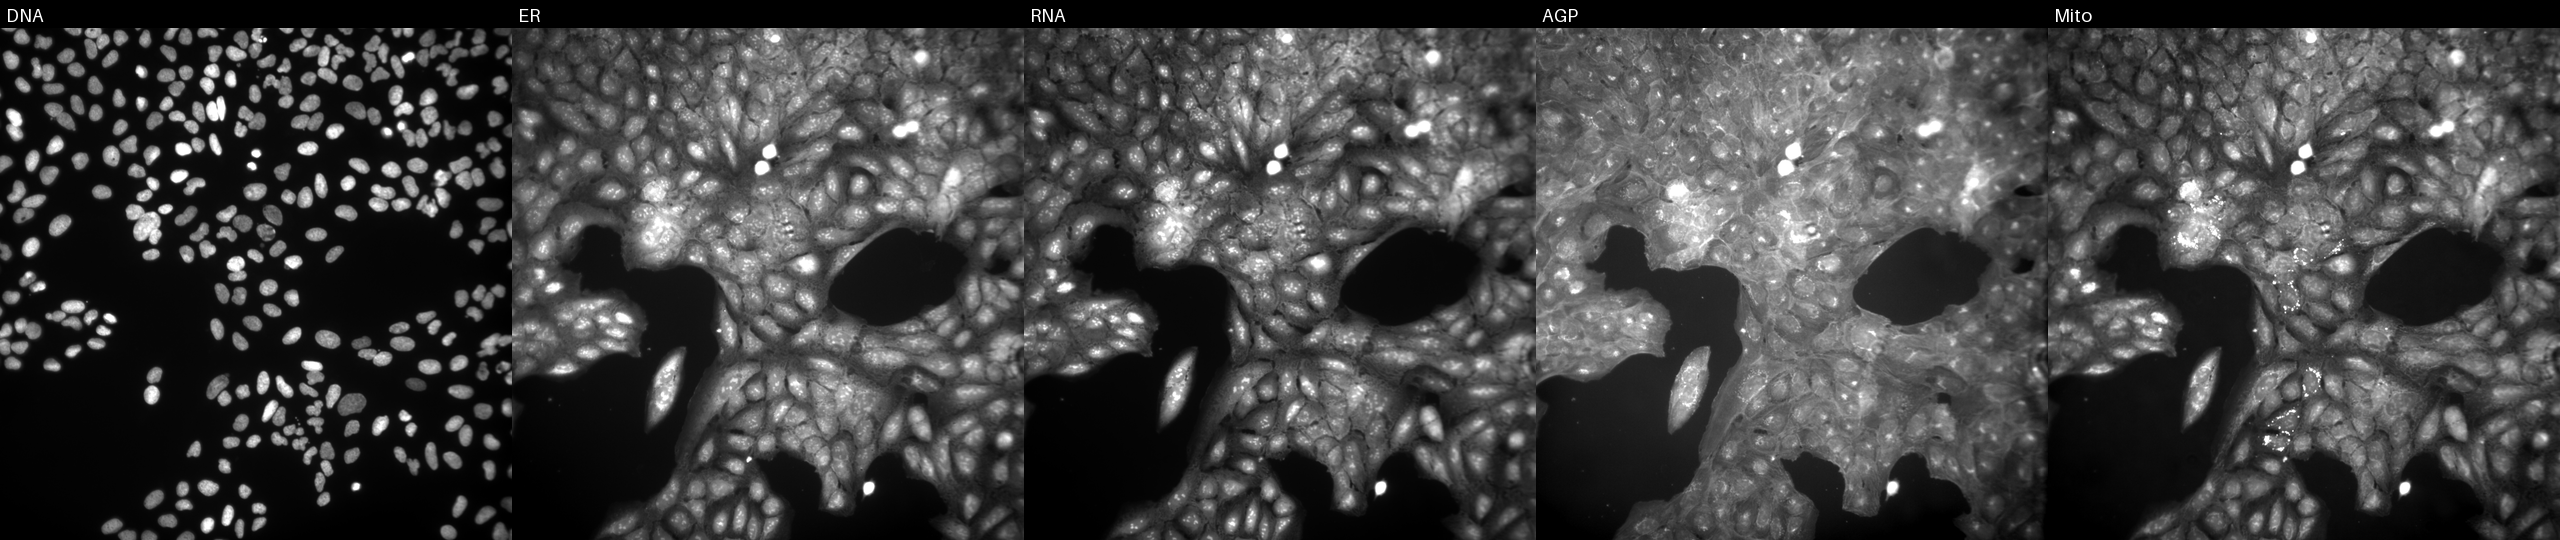
This image strip shows the five Cell Painting channels for a single field of U2OS cells exposed to DMSO alone as a negative control. From left to right: Hoechst 33342, concanavalin A, SYTO 14, phalloidin and WGA, MitoTracker.